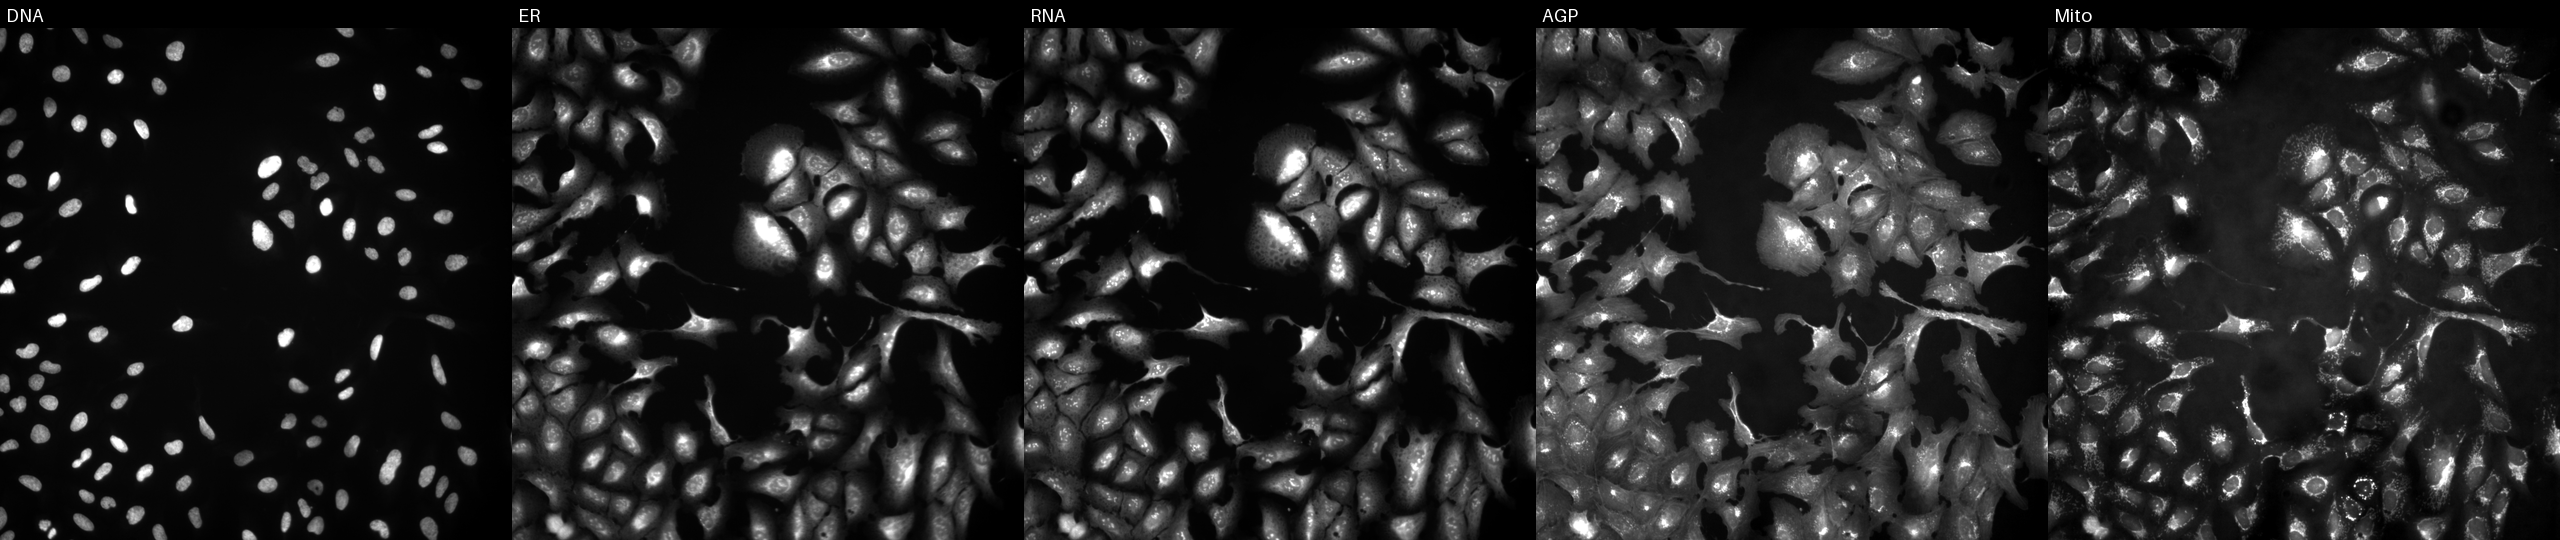
Five-channel Cell Painting image of U2OS cells with OTULIN overexpressed (ORF) (JUMP id JCP2022_912060). From left to right: DNA, ER, RNA, AGP, and Mito.